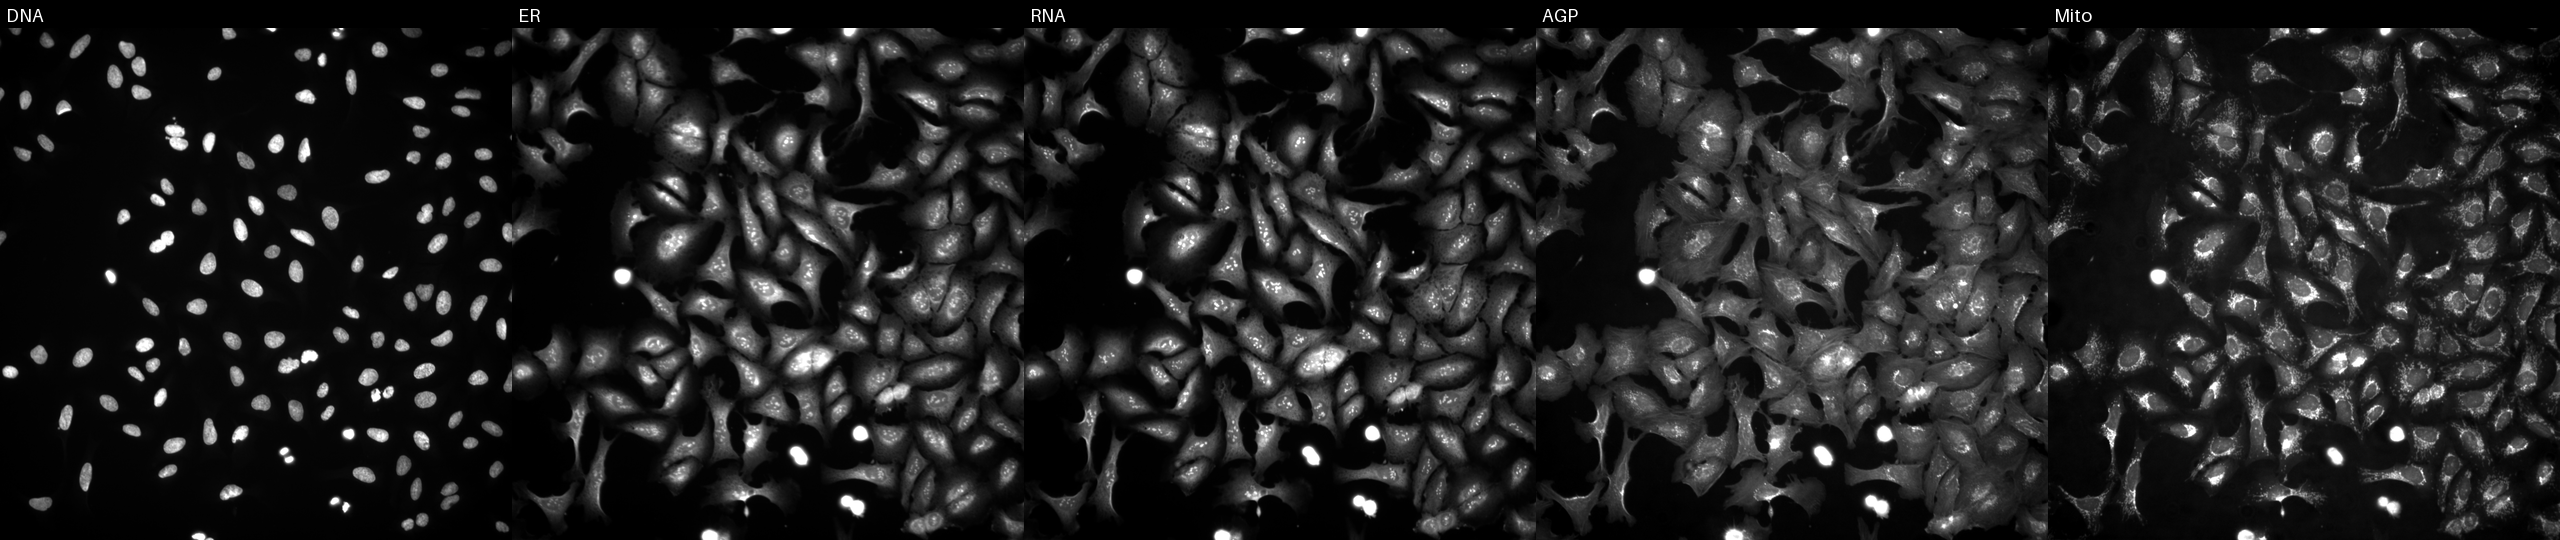
Channels (left→right): DNA (nuclei); ER (endoplasmic reticulum); RNA (nucleoli and cytoplasmic RNA); AGP (actin cytoskeleton, Golgi, and plasma membrane); Mito (mitochondria). U2OS osteosarcoma cells transduced with an ORF construct for MAGT1 (JUMP id JCP2022_911902). Cell Painting assay, JUMP-CP dataset.